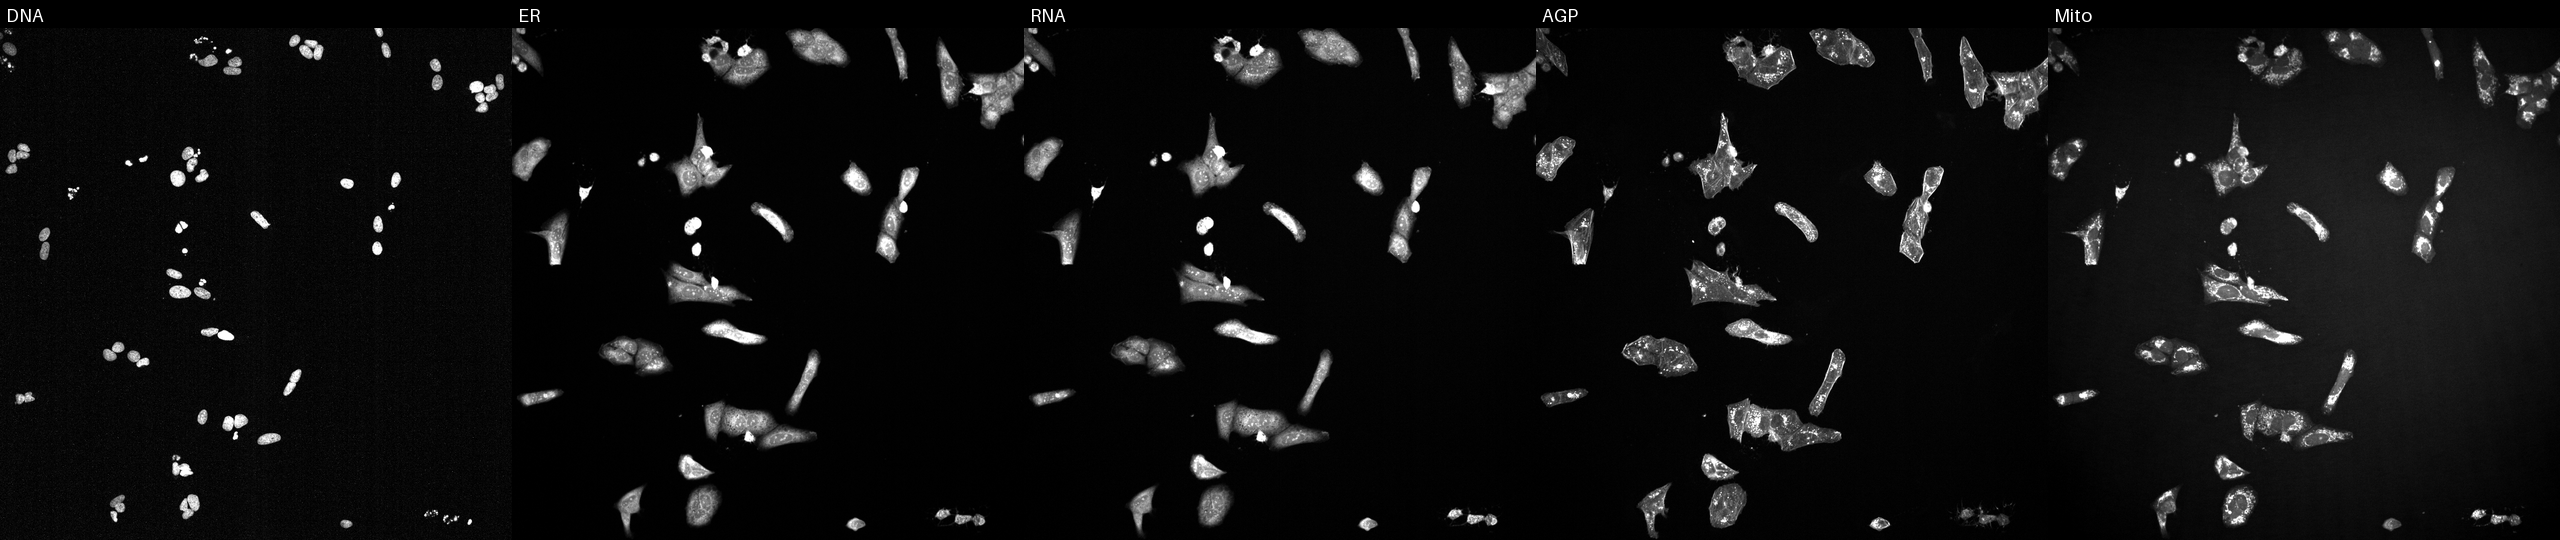
The five panels, left to right, show DNA (nuclei); ER (endoplasmic reticulum); RNA (nucleoli and cytoplasmic RNA); AGP (actin cytoskeleton, Golgi, and plasma membrane); Mito (mitochondria). U2OS osteosarcoma cells exposed to a small-molecule compound (InChIKey NBTNHSGBRGTFJS-UHFFFAOYSA-N) [SMILES: COc1ccc(N(C(=O)Oc2c(C)cccc2C)c2cc[nH]c(=Nc3ccc(N4CCN(C)CC4)cc3)n2)c(OC)c1] (JUMP id JCP2022_057971). Cell Painting assay, JUMP-CP dataset.